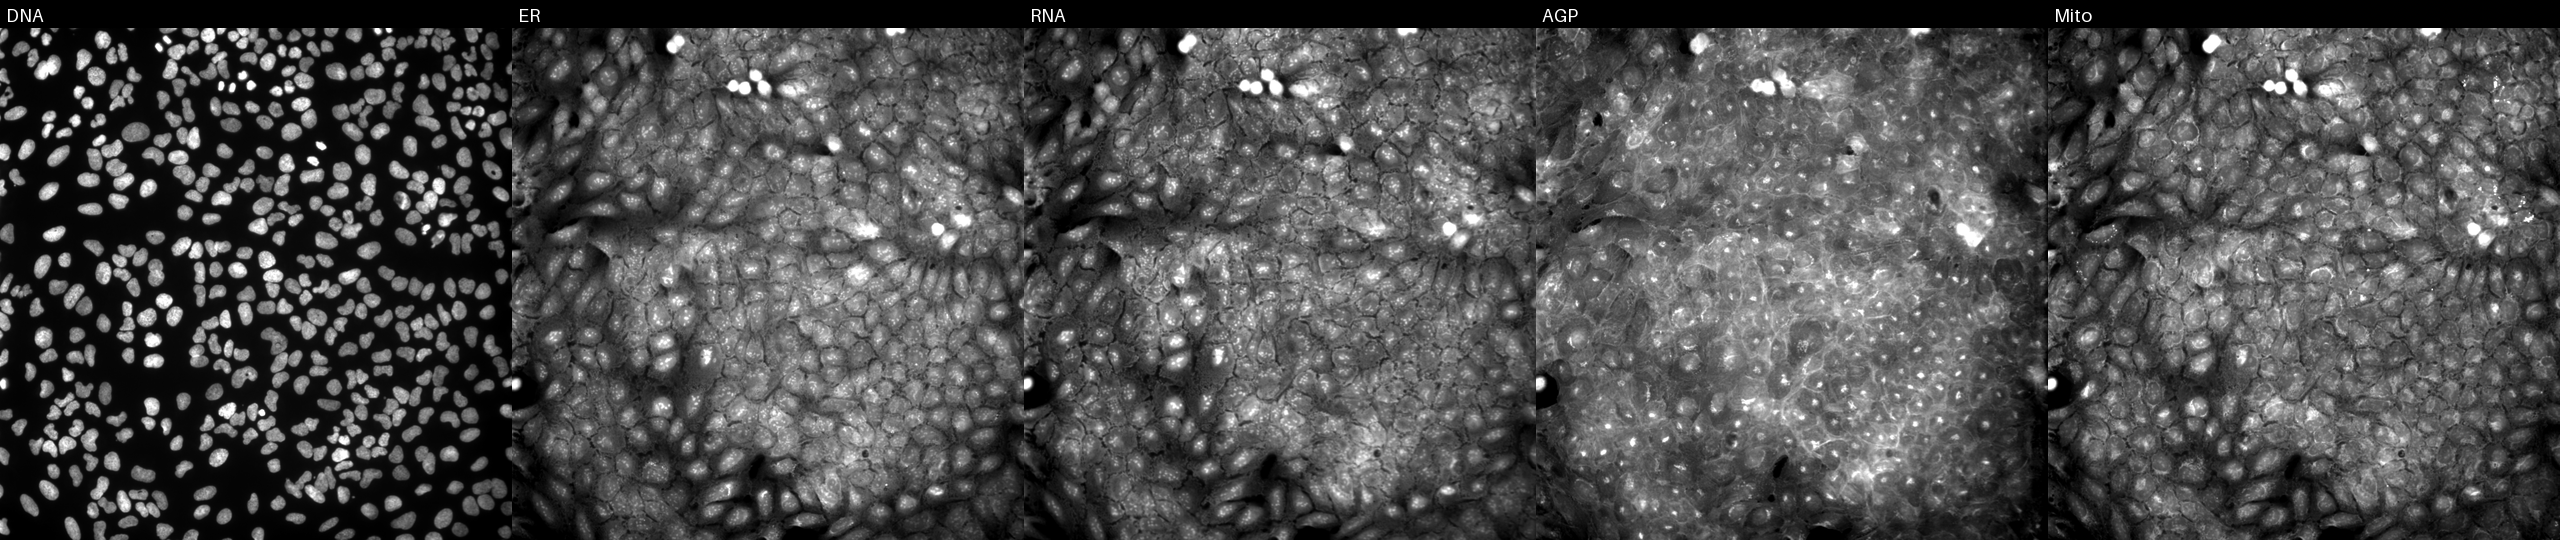
The five panels, left to right, show DNA (nuclei); ER (endoplasmic reticulum); RNA (nucleoli and cytoplasmic RNA); AGP (actin cytoskeleton, Golgi, and plasma membrane); Mito (mitochondria). U2OS osteosarcoma cells perturbed with a small-molecule compound (InChIKey QPNLTFAIMDEYNK-UHFFFAOYSA-N) [SMILES: O=C(Oc1ccccc1C(=S)N1CCOCC1)c1ccccc1] (JUMP id JCP2022_075033). Cell Painting assay, JUMP-CP dataset. Source 9, plate GR00003381, well F27.